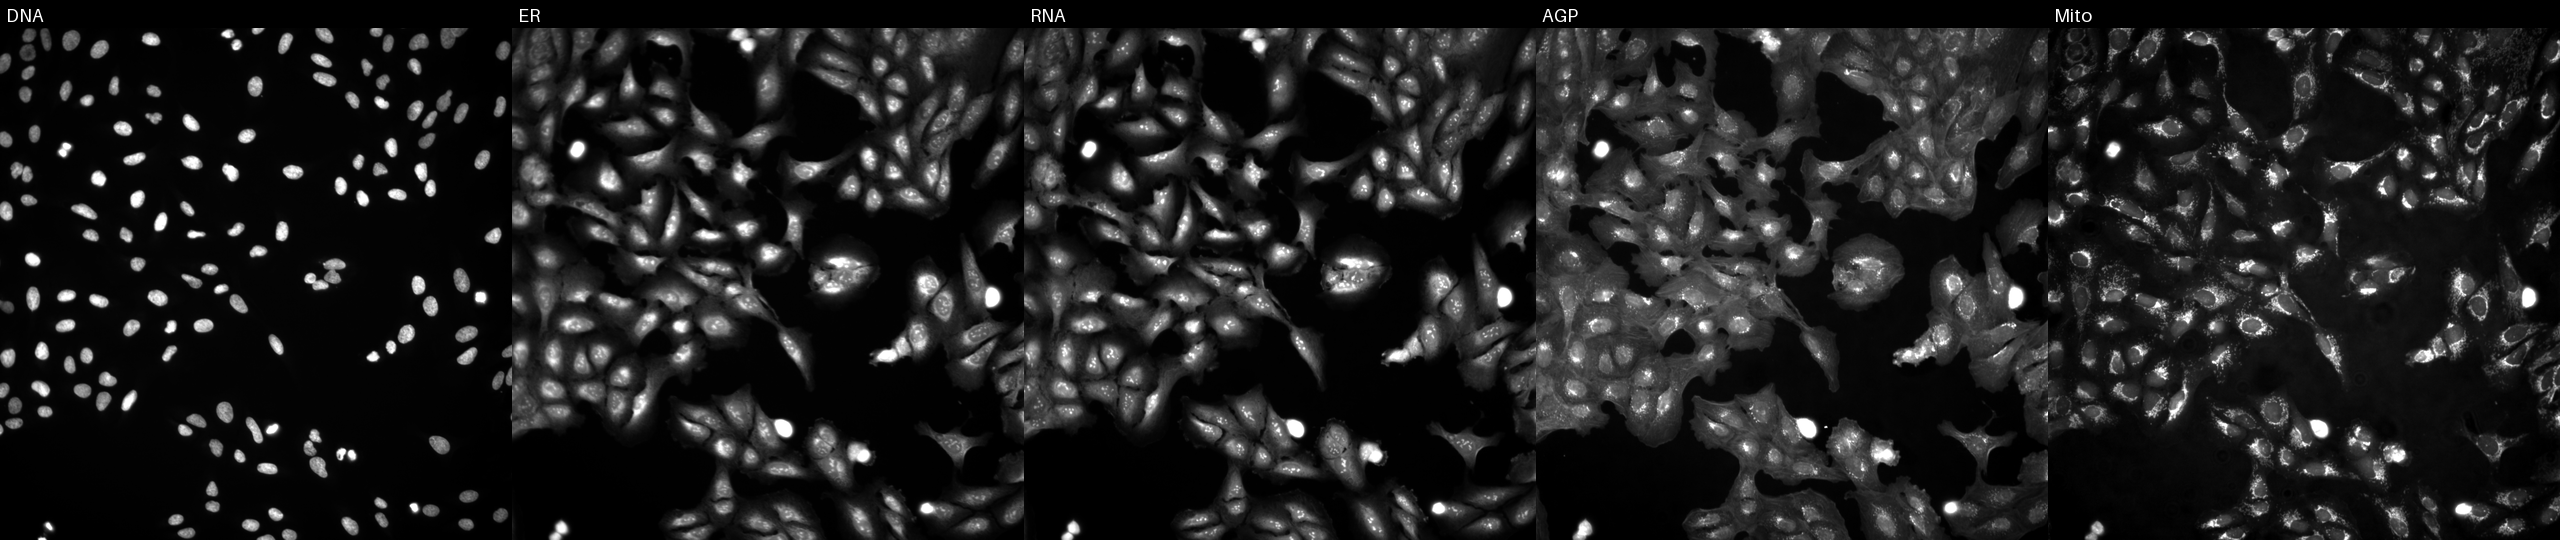
Five-channel Cell Painting image of U2OS cells untreated (empty-well control). Channels (left→right): DNA (nuclei); ER (endoplasmic reticulum); RNA (nucleoli and cytoplasmic RNA); AGP (actin cytoskeleton, Golgi, and plasma membrane); Mito (mitochondria).